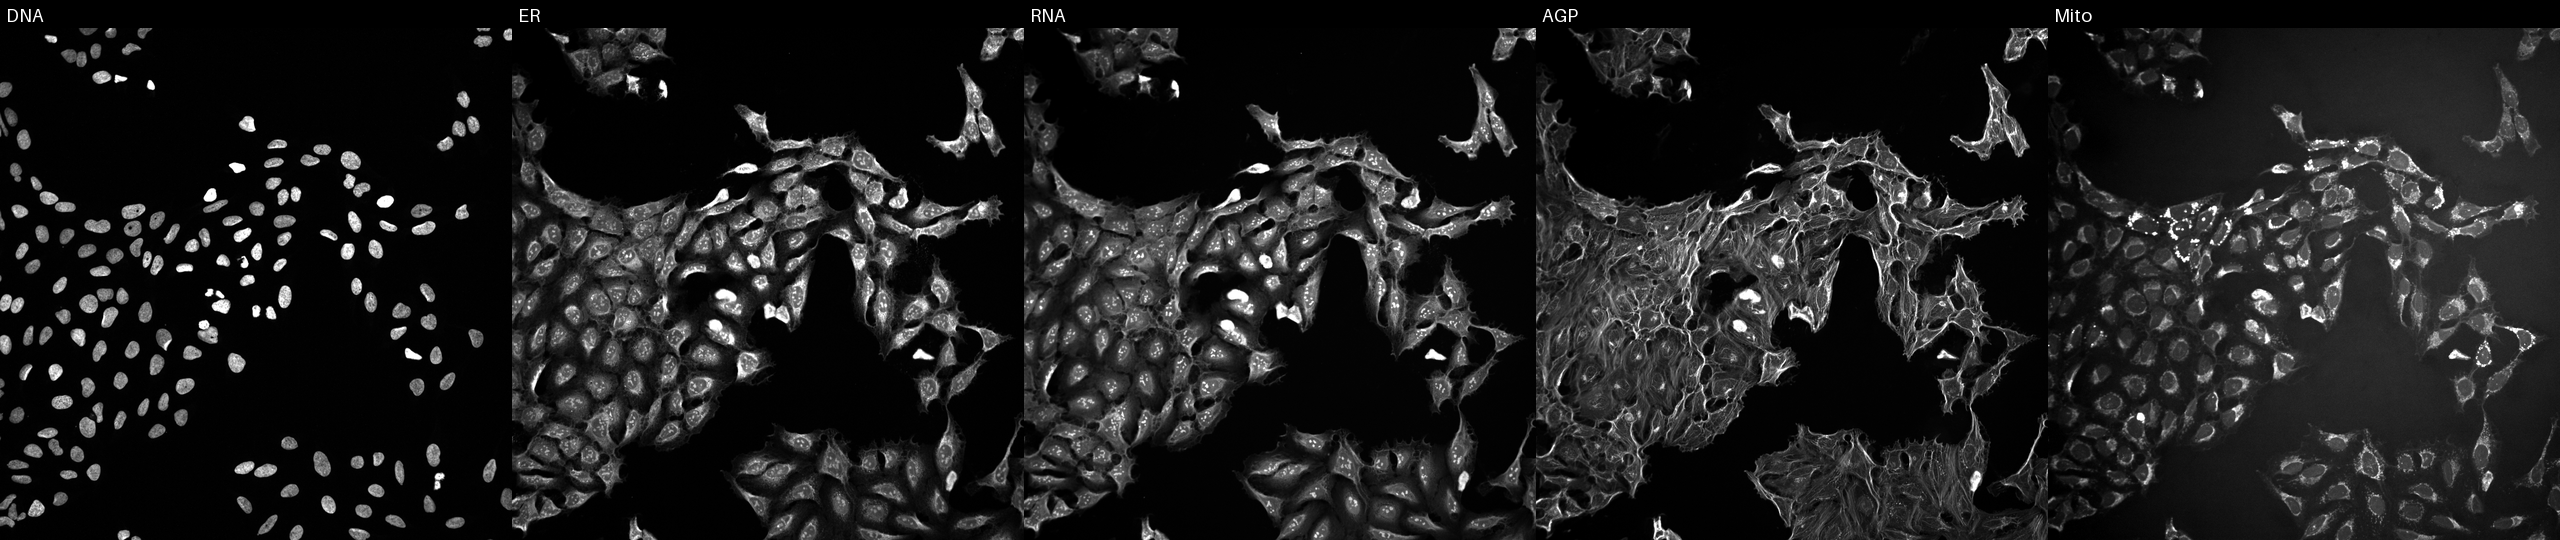
High-content fluorescence microscopy (Cell Painting). Cell line: U2OS. Perturbation: exposed to a small-molecule compound (JUMP id JCP2022_002118). Panels show, left to right, Hoechst 33342, concanavalin A, SYTO 14, phalloidin and WGA, MitoTracker.